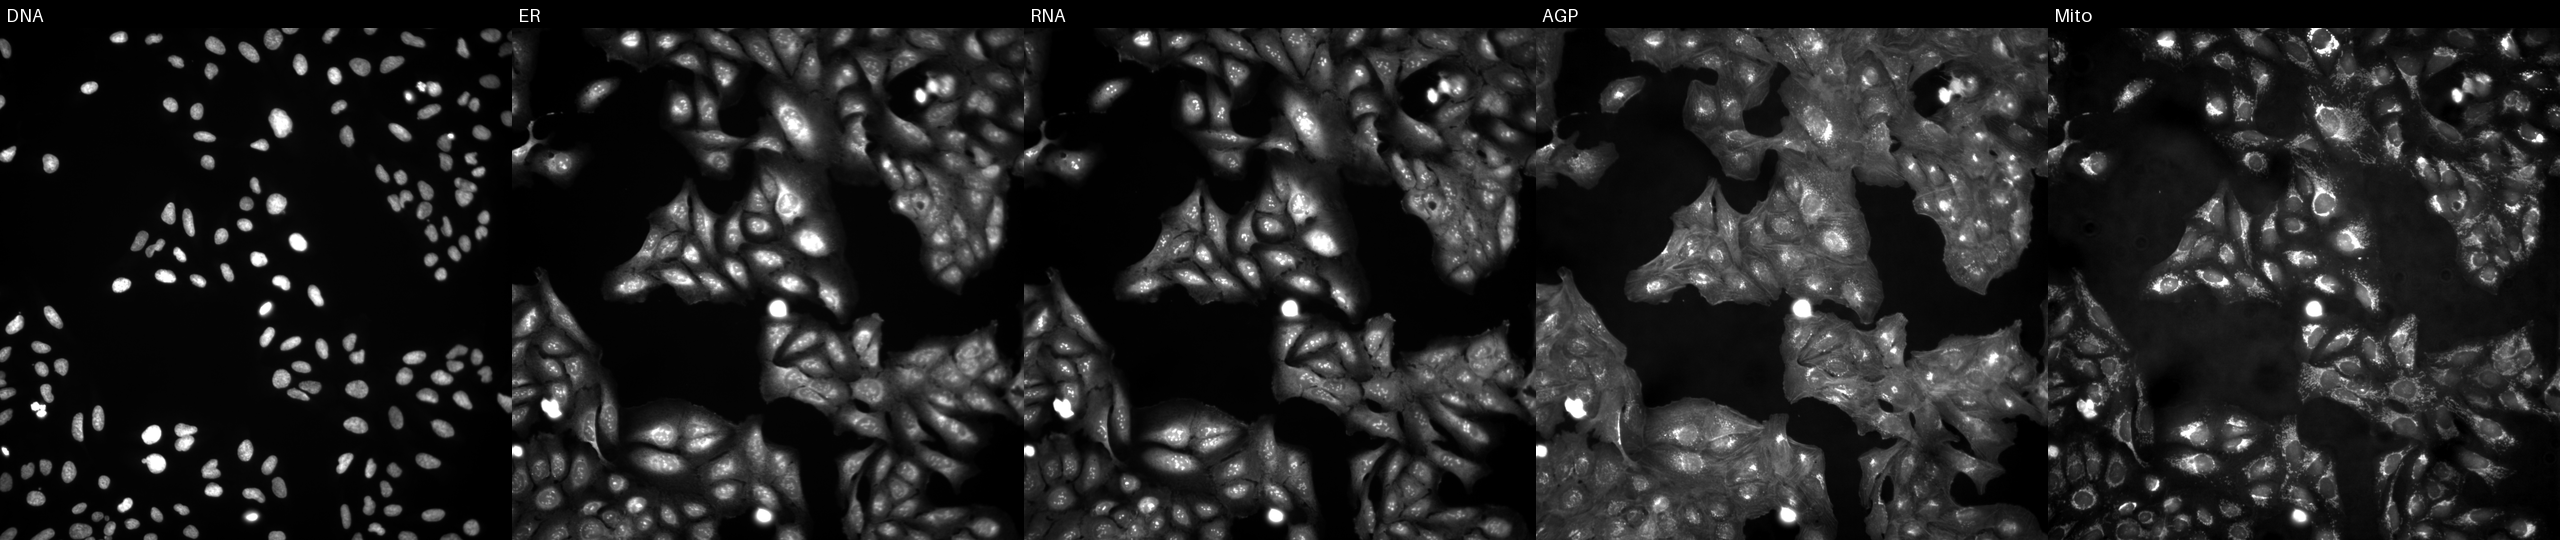
JUMP Cell Painting — ORF plate. U2OS cells in an empty control well (no perturbation). Panels show, left to right, Hoechst 33342, concanavalin A, SYTO 14, phalloidin and WGA, MitoTracker.